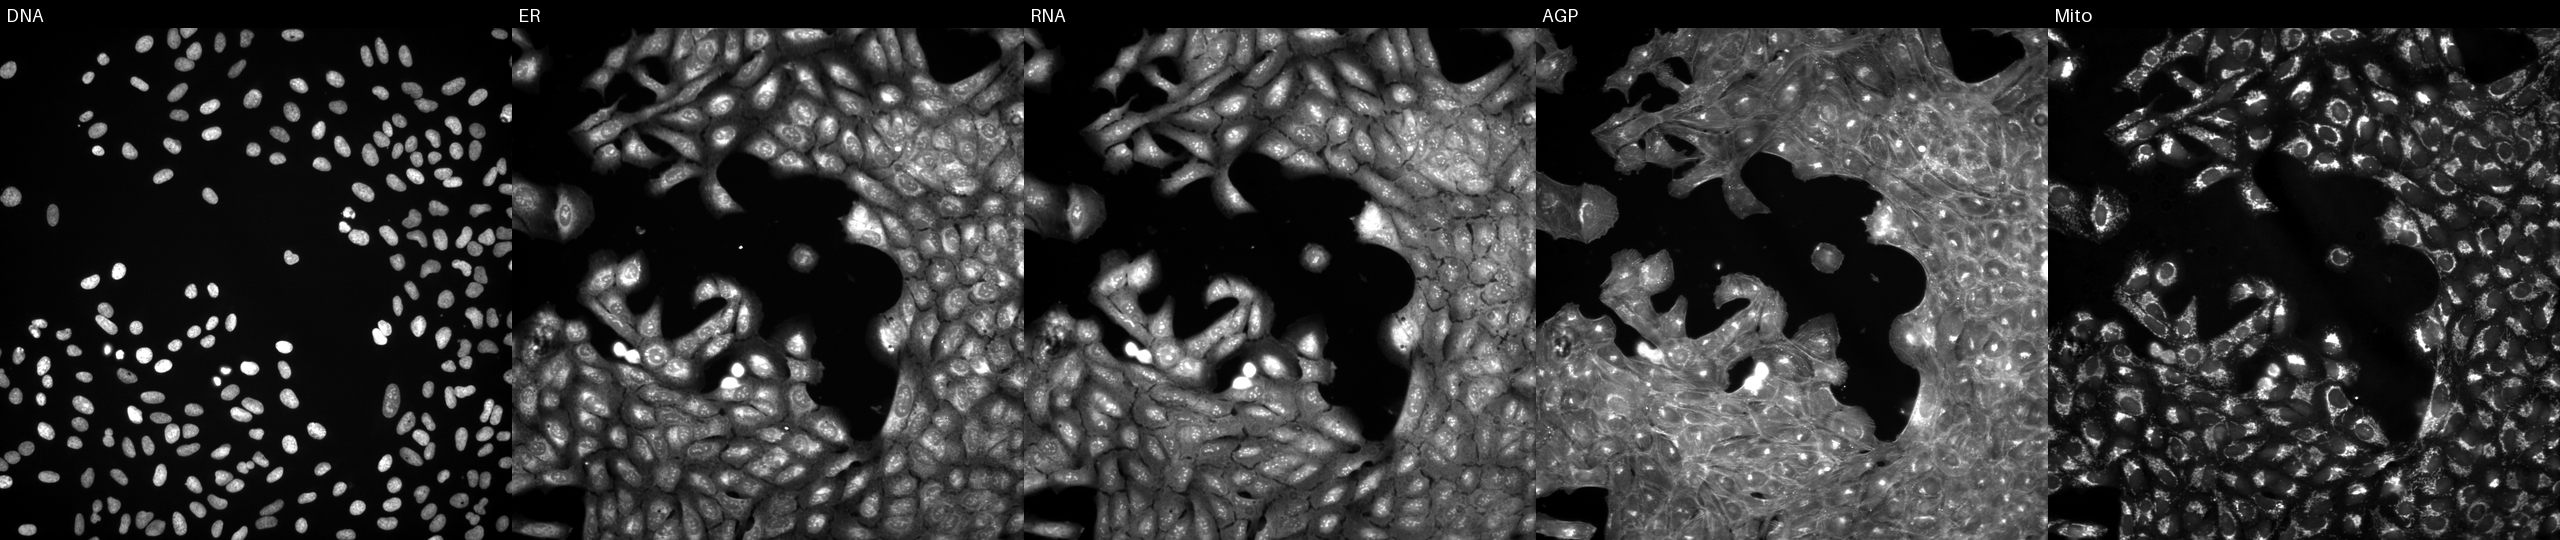
U2OS cells, Cell Painting assay, perturbed with a small-molecule compound (InChIKey XRVDGNKRPOAQTN-UHFFFAOYSA-N) (JUMP id JCP2022_105621). From left to right: DNA (nuclei); ER (endoplasmic reticulum); RNA (nucleoli and cytoplasmic RNA); AGP (actin cytoskeleton, Golgi, and plasma membrane); Mito (mitochondria). Each panel is percentile-stretched 16-bit fluorescence. Source 3, plate JCPQC053, well C02.